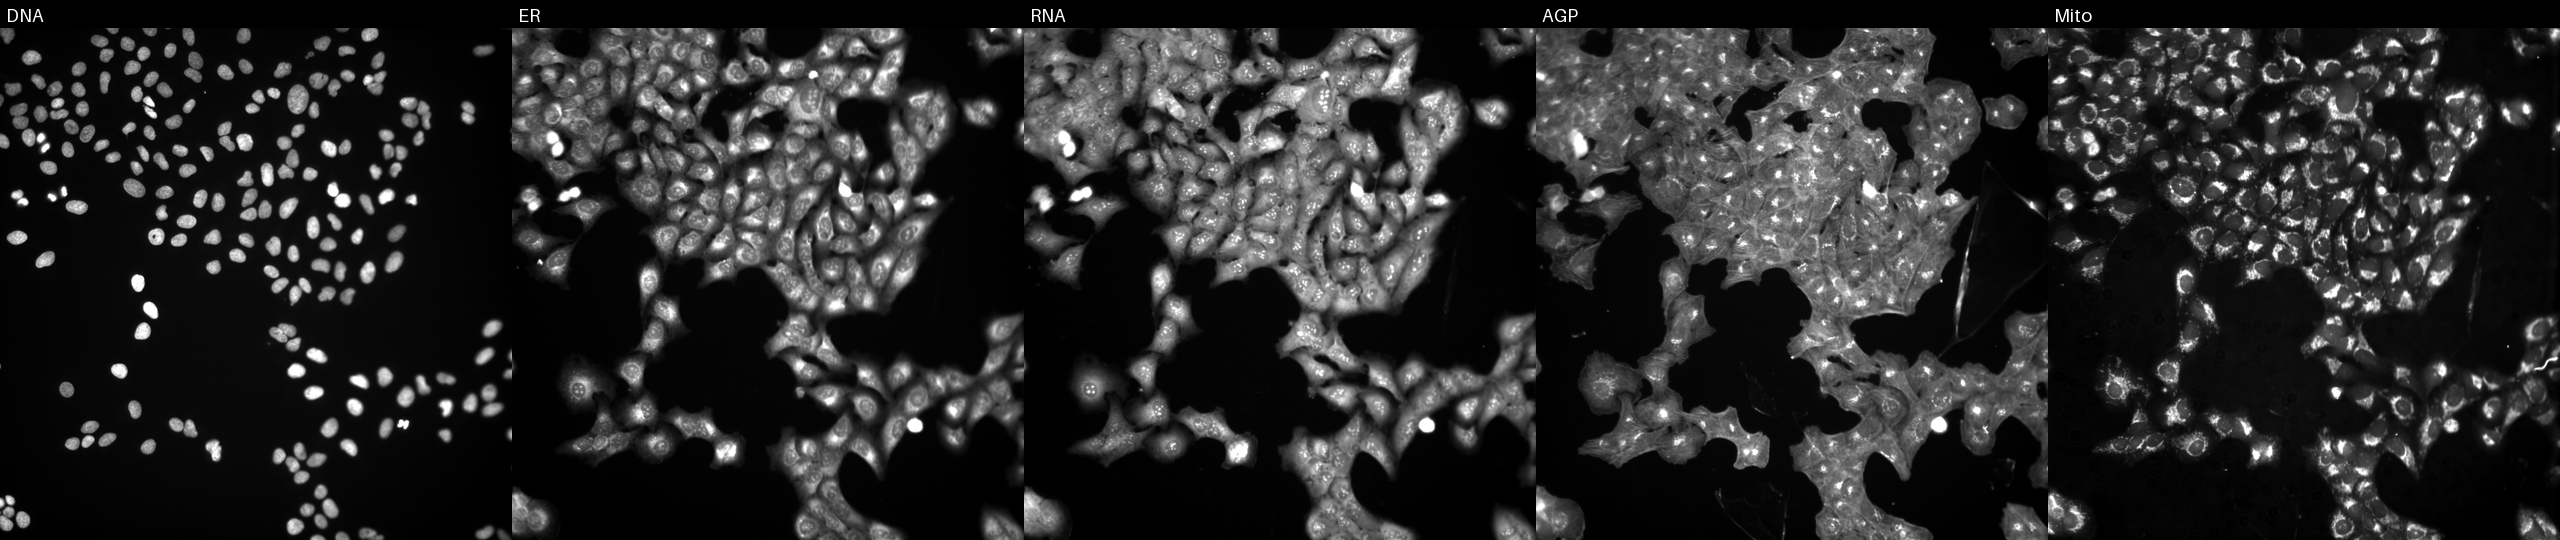
Channels (left→right): Hoechst 33342, concanavalin A, SYTO 14, phalloidin and WGA, MitoTracker. U2OS osteosarcoma cells treated with NVS-PAK1-1 (positive-control compound) (JUMP id JCP2022_064022). Cell Painting assay, JUMP-CP dataset. Source 3, plate BR5867a3, well B24.